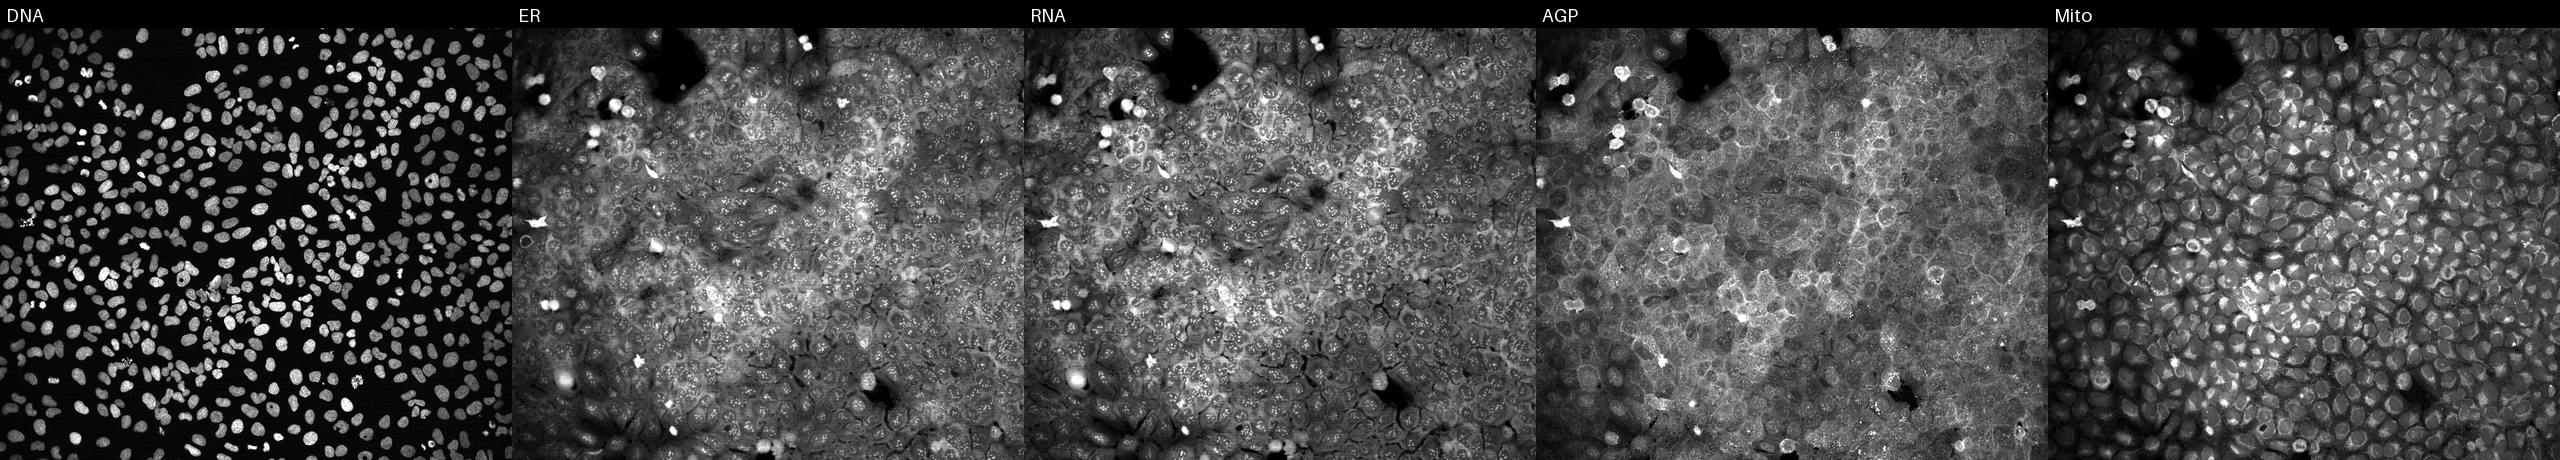
High-content fluorescence microscopy (Cell Painting). Cell line: U2OS. Perturbation: treated with aloxistatin (positive-control compound) (JUMP id JCP2022_085227). From left to right: DNA, ER, RNA, AGP, and Mito.